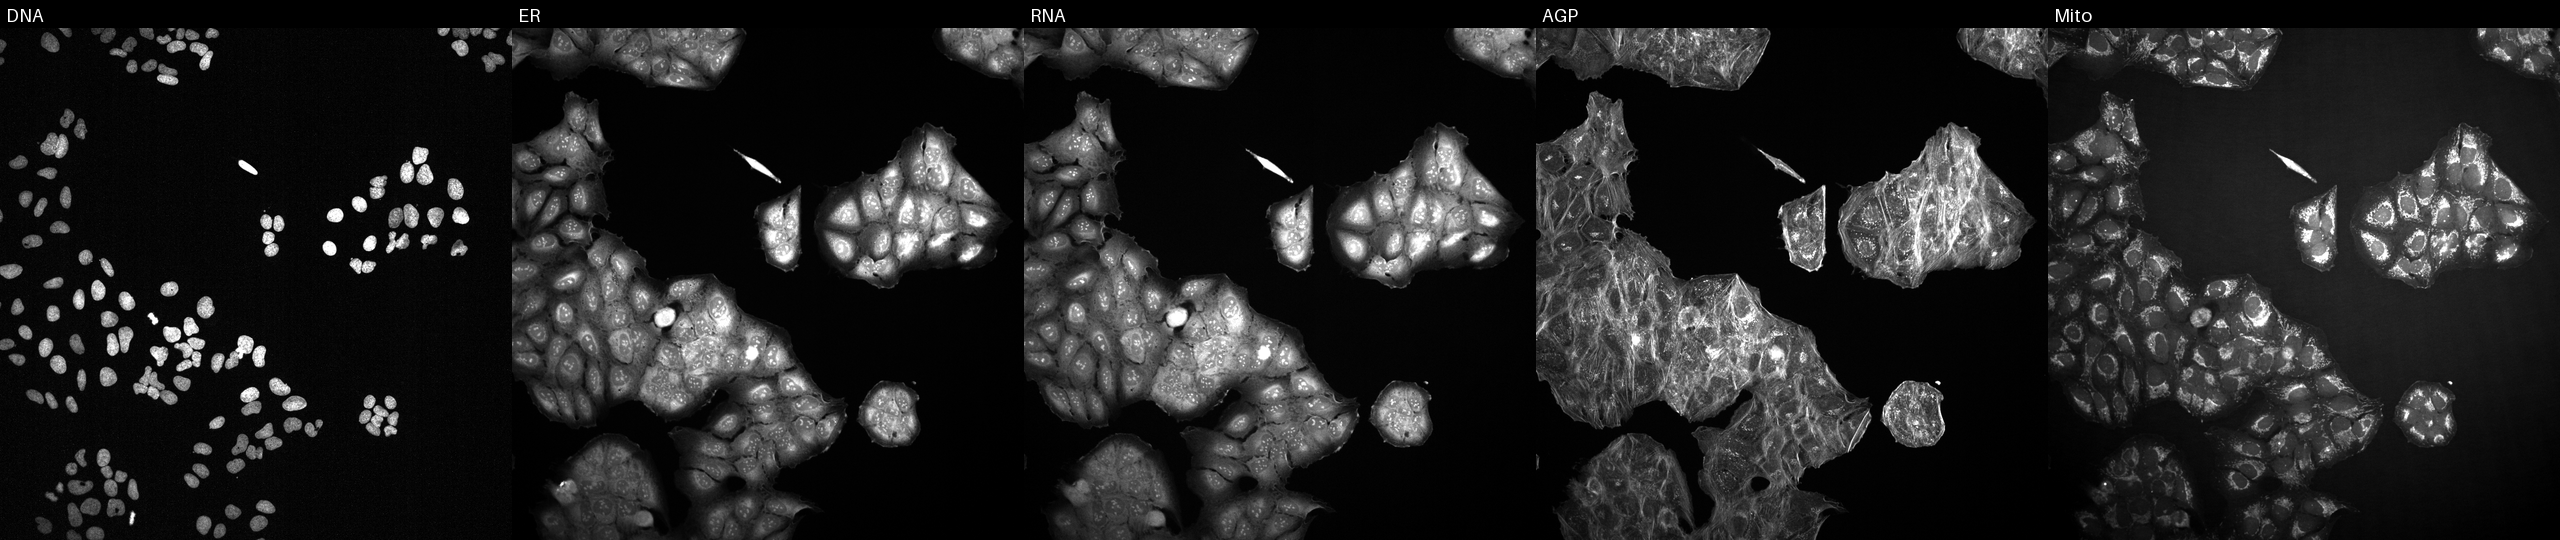
High-content fluorescence microscopy (Cell Painting). Cell line: U2OS. Perturbation: exposed to a small-molecule compound (InChIKey OAVGBZOFDPFGPJ-UHFFFAOYSA-N) (JUMP id JCP2022_062592). Panels show, left to right, DNA (nuclei); ER (endoplasmic reticulum); RNA (nucleoli and cytoplasmic RNA); AGP (actin cytoskeleton, Golgi, and plasma membrane); Mito (mitochondria).